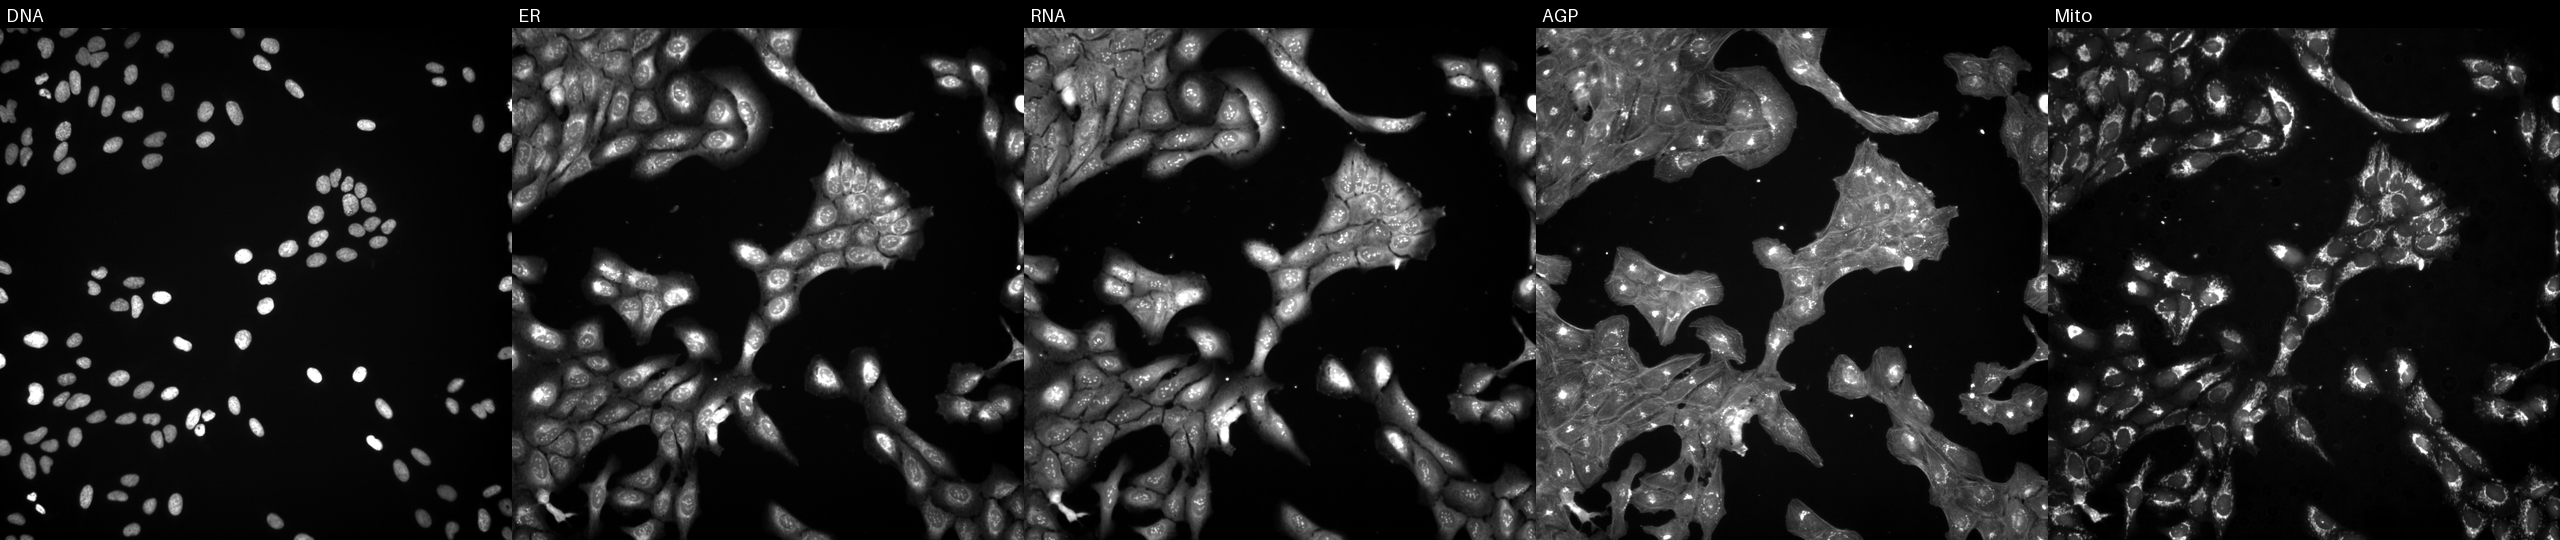
This image strip shows the five Cell Painting channels for a single field of U2OS cells perturbed with a small-molecule compound (InChIKey PHLBKPHSAVXXEF-UHFFFAOYSA-N). The five panels, left to right, show Hoechst 33342, concanavalin A, SYTO 14, phalloidin and WGA, MitoTracker. Source 3, plate JCPQC052, well L16.